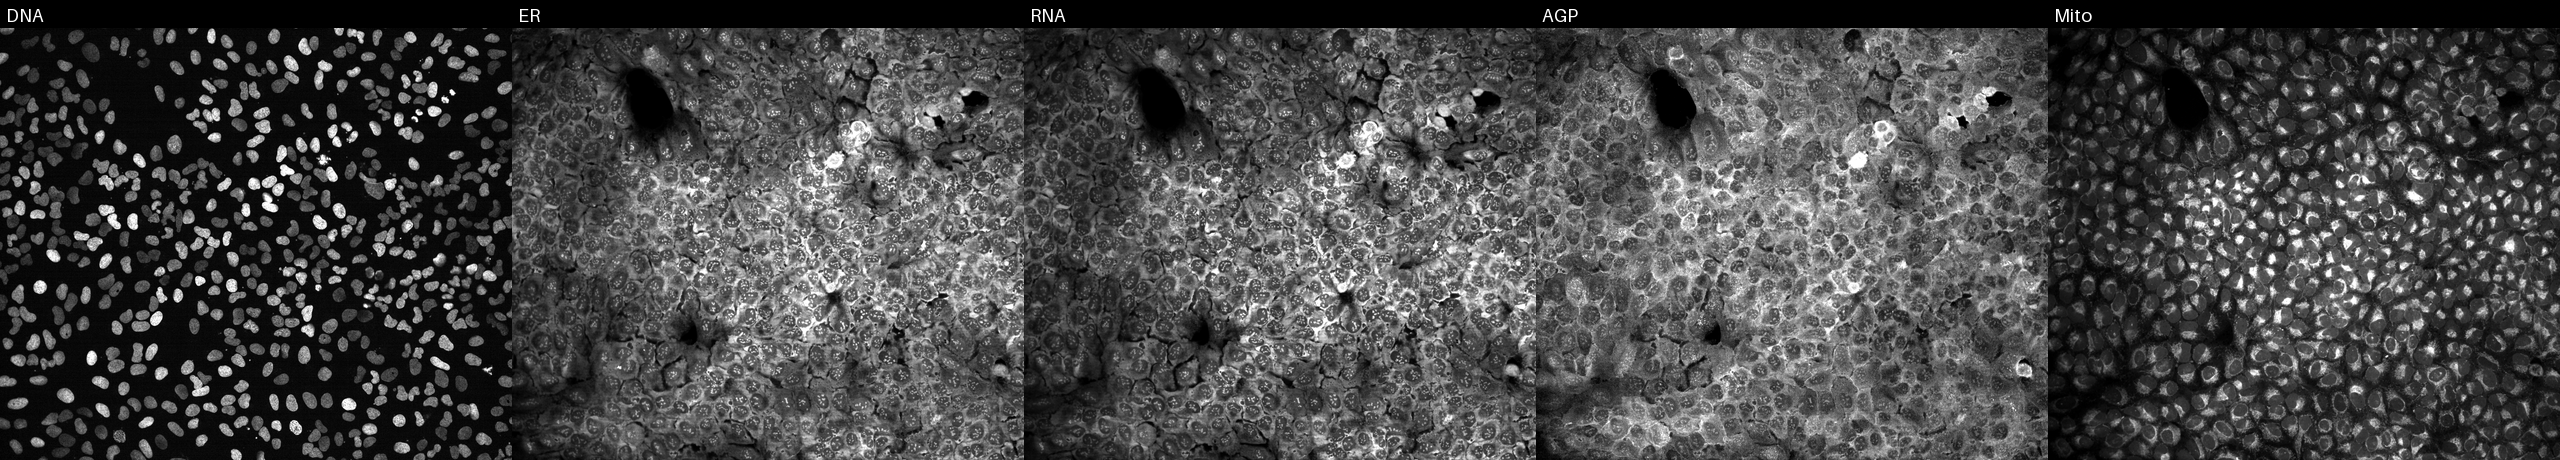
This image strip shows the five Cell Painting channels for a single field of U2OS cells following CRISPR knockout of ENTPD1 (JUMP id JCP2022_802122). Panels show, left to right, DNA, ER, RNA, AGP, and Mito.